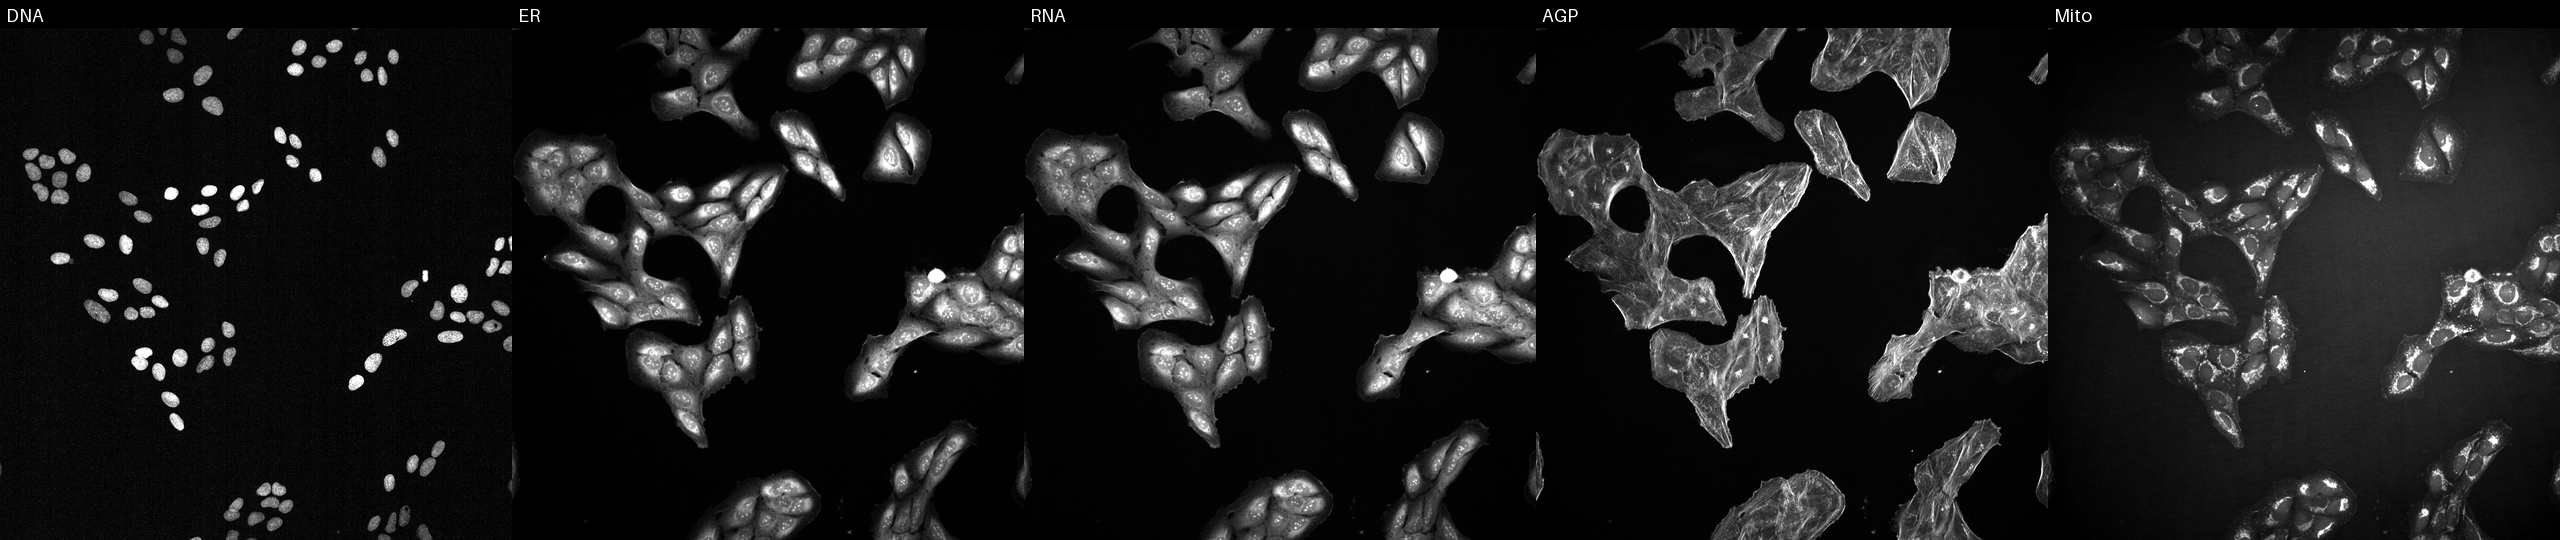
This image strip shows the five Cell Painting channels for a single field of U2OS cells exposed to a small-molecule compound (InChIKey PIMZUZSSNYHVCU-UHFFFAOYSA-N) (JUMP id JCP2022_068838). The five panels, left to right, show DNA (nuclei); ER (endoplasmic reticulum); RNA (nucleoli and cytoplasmic RNA); AGP (actin cytoskeleton, Golgi, and plasma membrane); Mito (mitochondria).